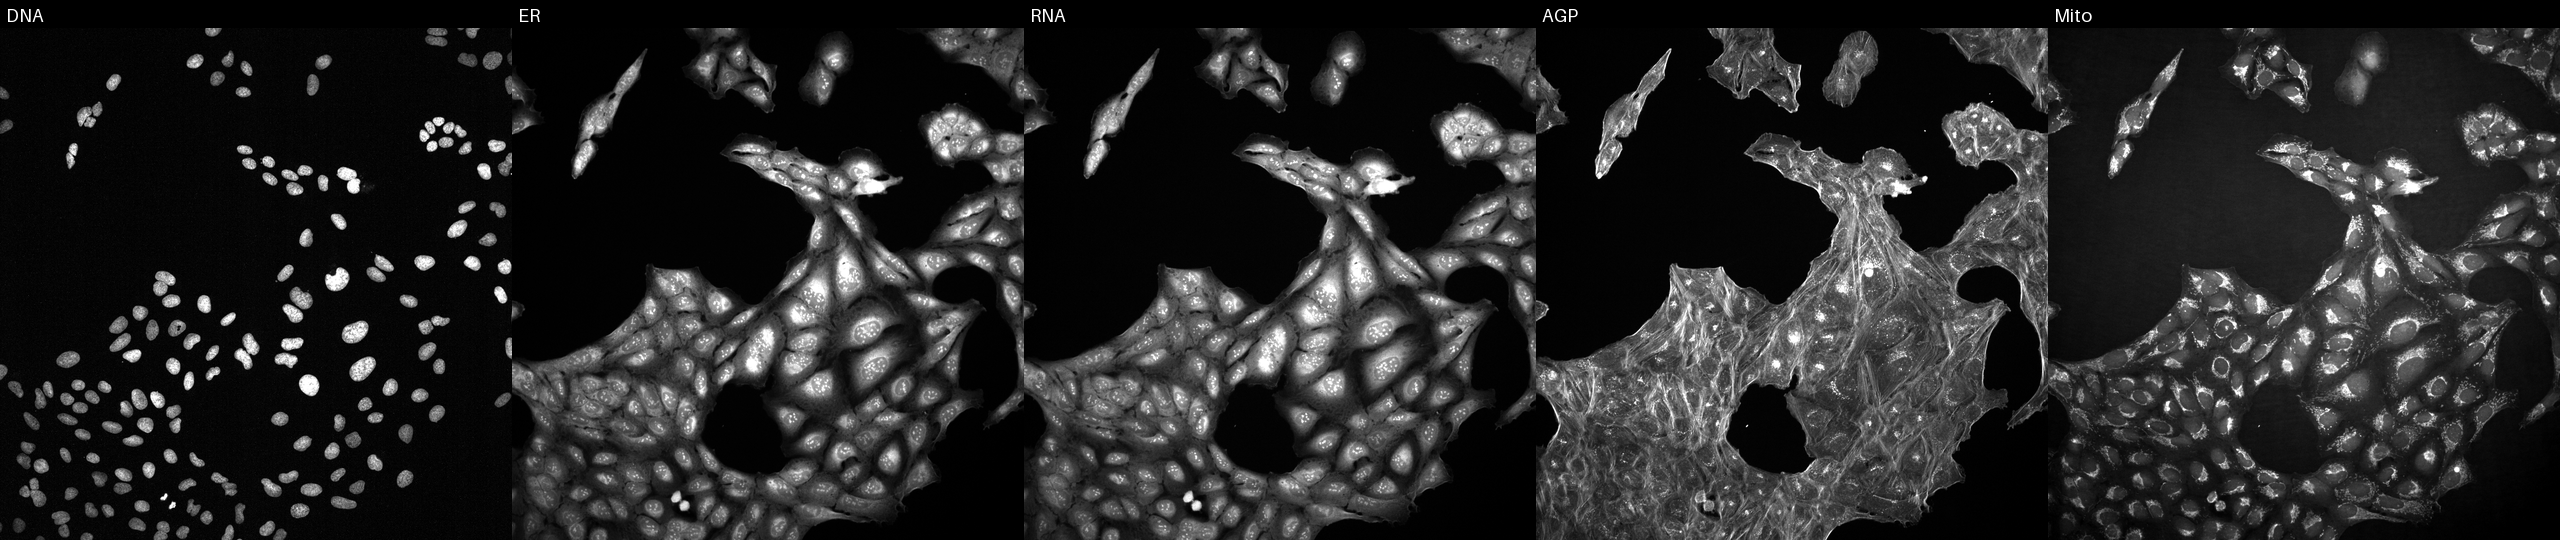
High-content fluorescence microscopy (Cell Painting). Cell line: U2OS. Perturbation: treated with a small-molecule compound (InChIKey JFUIMTGOQCQTPF-UHFFFAOYSA-N). The five panels, left to right, show DNA, ER, RNA, AGP, and Mito.